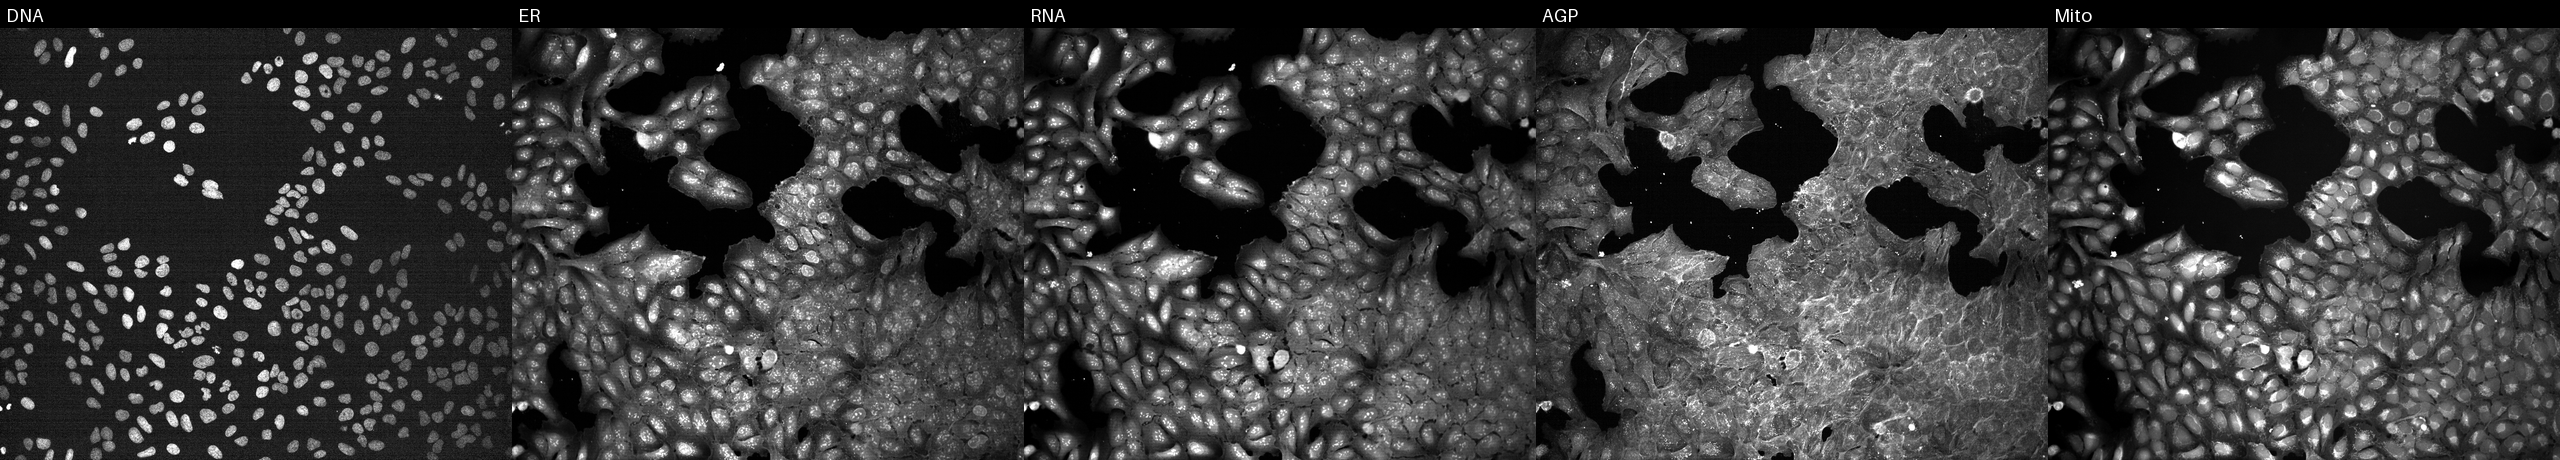
High-content fluorescence microscopy (Cell Painting). Cell line: U2OS. Perturbation: perturbed with a small-molecule compound (InChIKey ALOBUEHUHMBRLE-UHFFFAOYSA-N). Channels (left→right): DNA (nuclei); ER (endoplasmic reticulum); RNA (nucleoli and cytoplasmic RNA); AGP (actin cytoskeleton, Golgi, and plasma membrane); Mito (mitochondria).